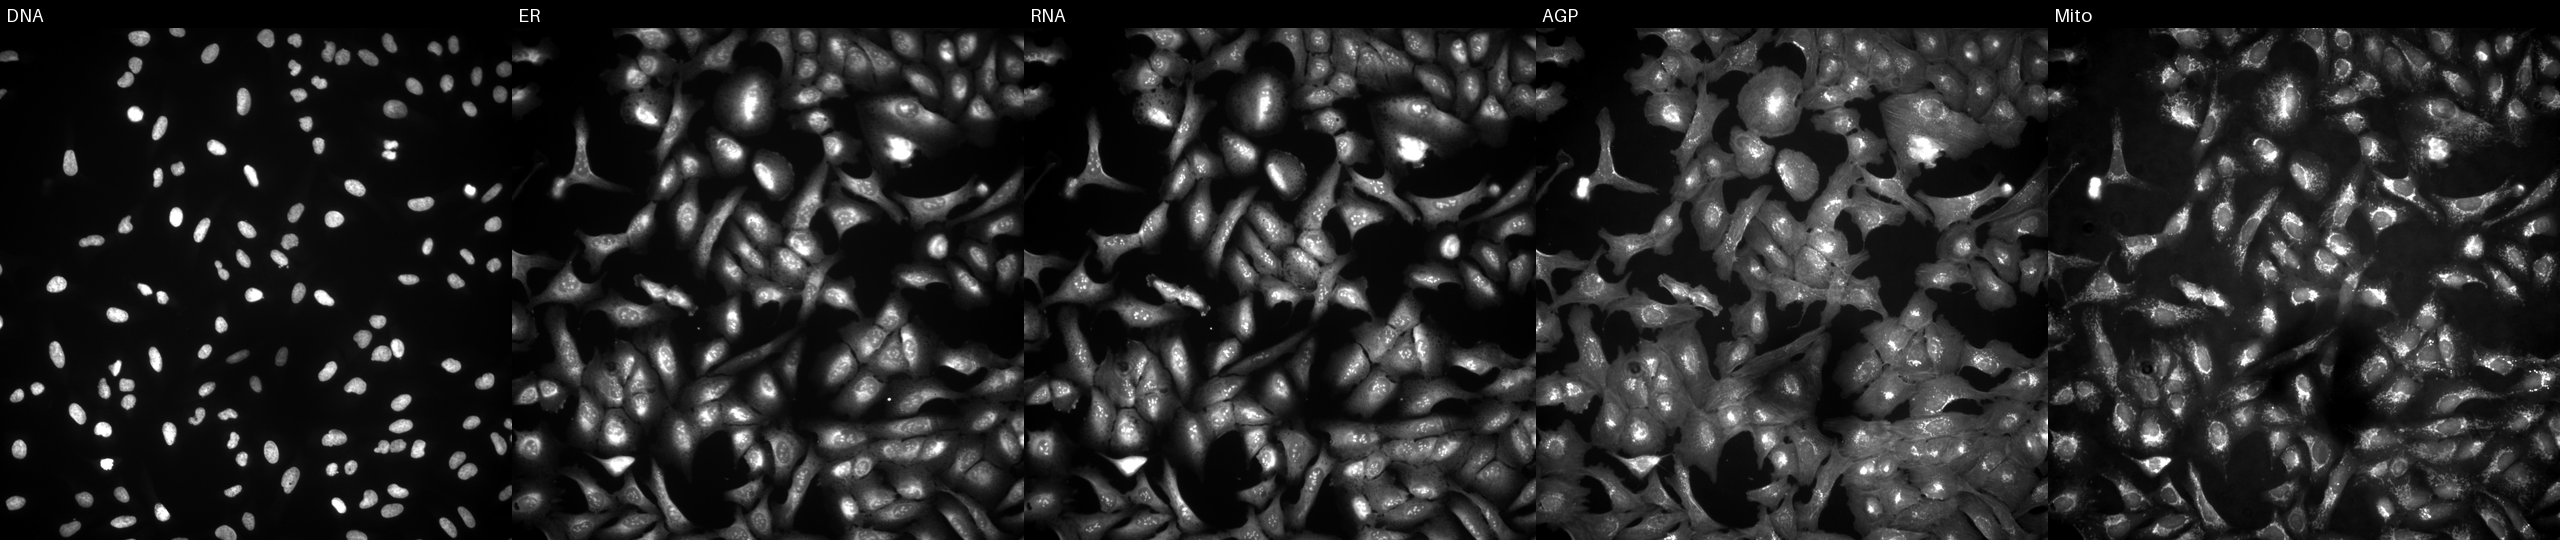
JUMP Cell Painting — ORF plate. U2OS cells transduced with an ORF construct for CD22. The five panels, left to right, show DNA, ER, RNA, AGP, and Mito.